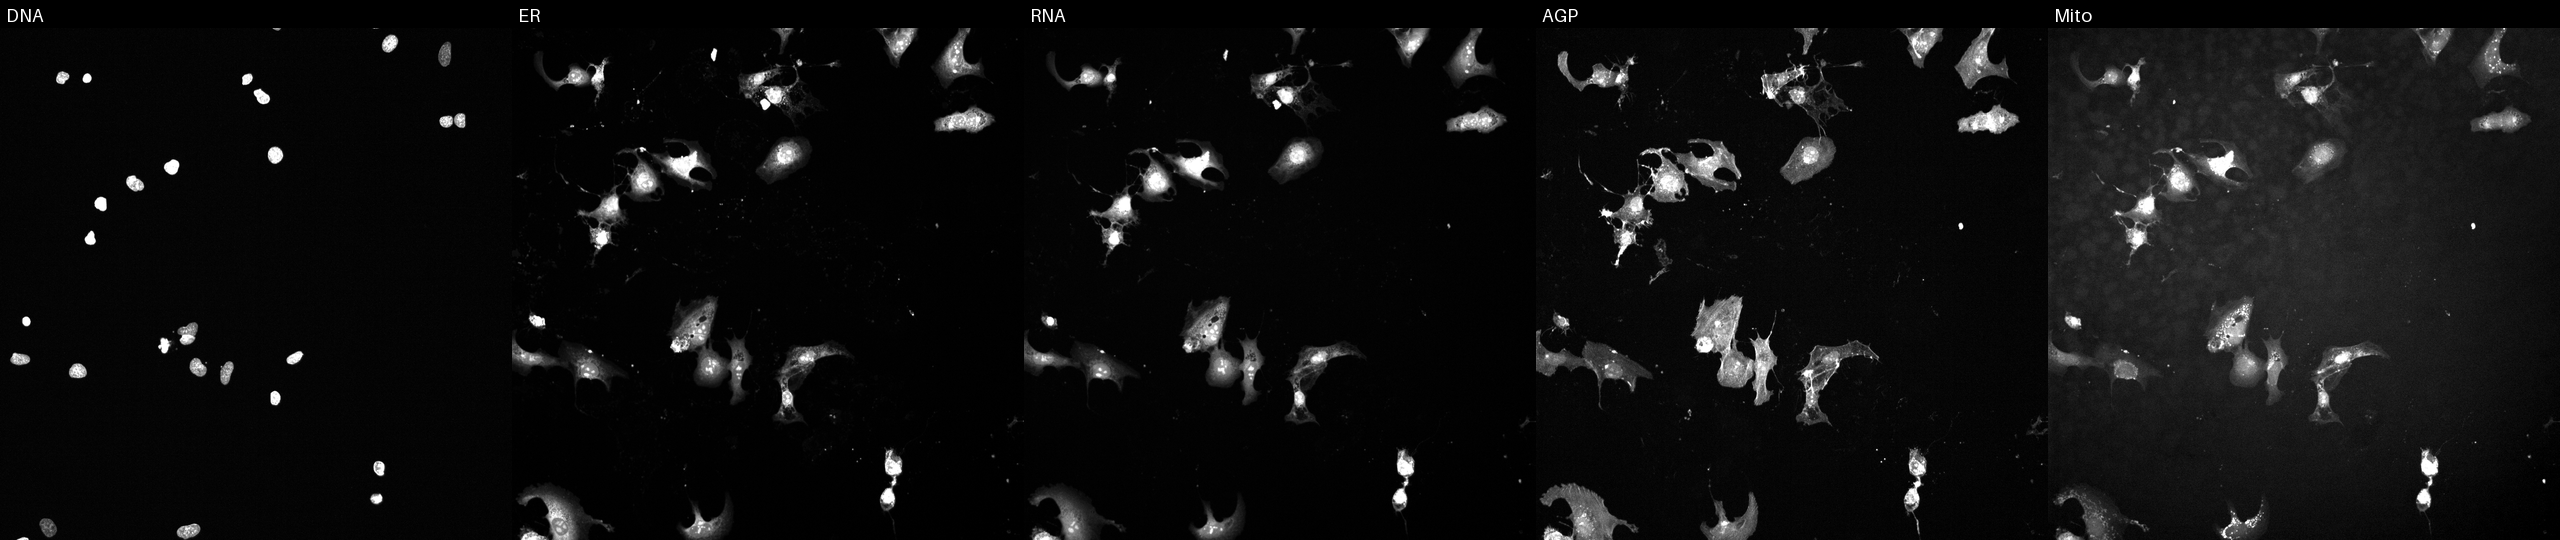
High-content fluorescence microscopy (Cell Painting). Cell line: U2OS. Perturbation: exposed to a small-molecule compound (InChIKey AJVXVYTVAAWZAP-UHFFFAOYSA-N) [SMILES: CC1(C)C(=O)N=C2c3ccccc3C(=O)C(=O)C21] (JUMP id JCP2022_001890). Panels show, left to right, DNA, ER, RNA, AGP, and Mito. Source 6, plate 110000293093, well O05.